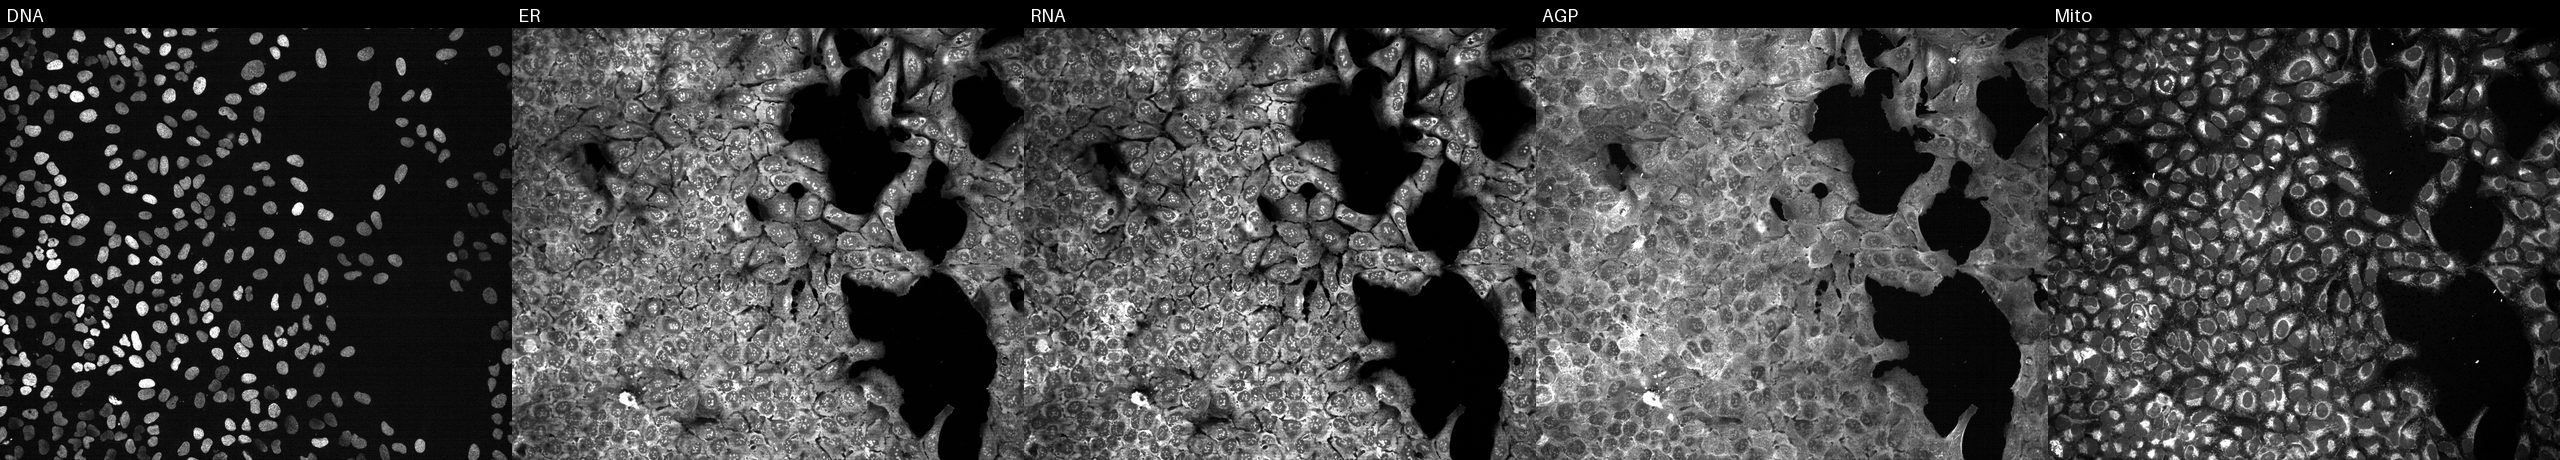
JUMP Cell Painting — CRISPR plate. U2OS cells CRISPR-edited to disrupt CHST3 (JUMP id JCP2022_801334). Panels show, left to right, Hoechst 33342, concanavalin A, SYTO 14, phalloidin and WGA, MitoTracker. Source 13, plate CP-CC9-R3-01, well D18.